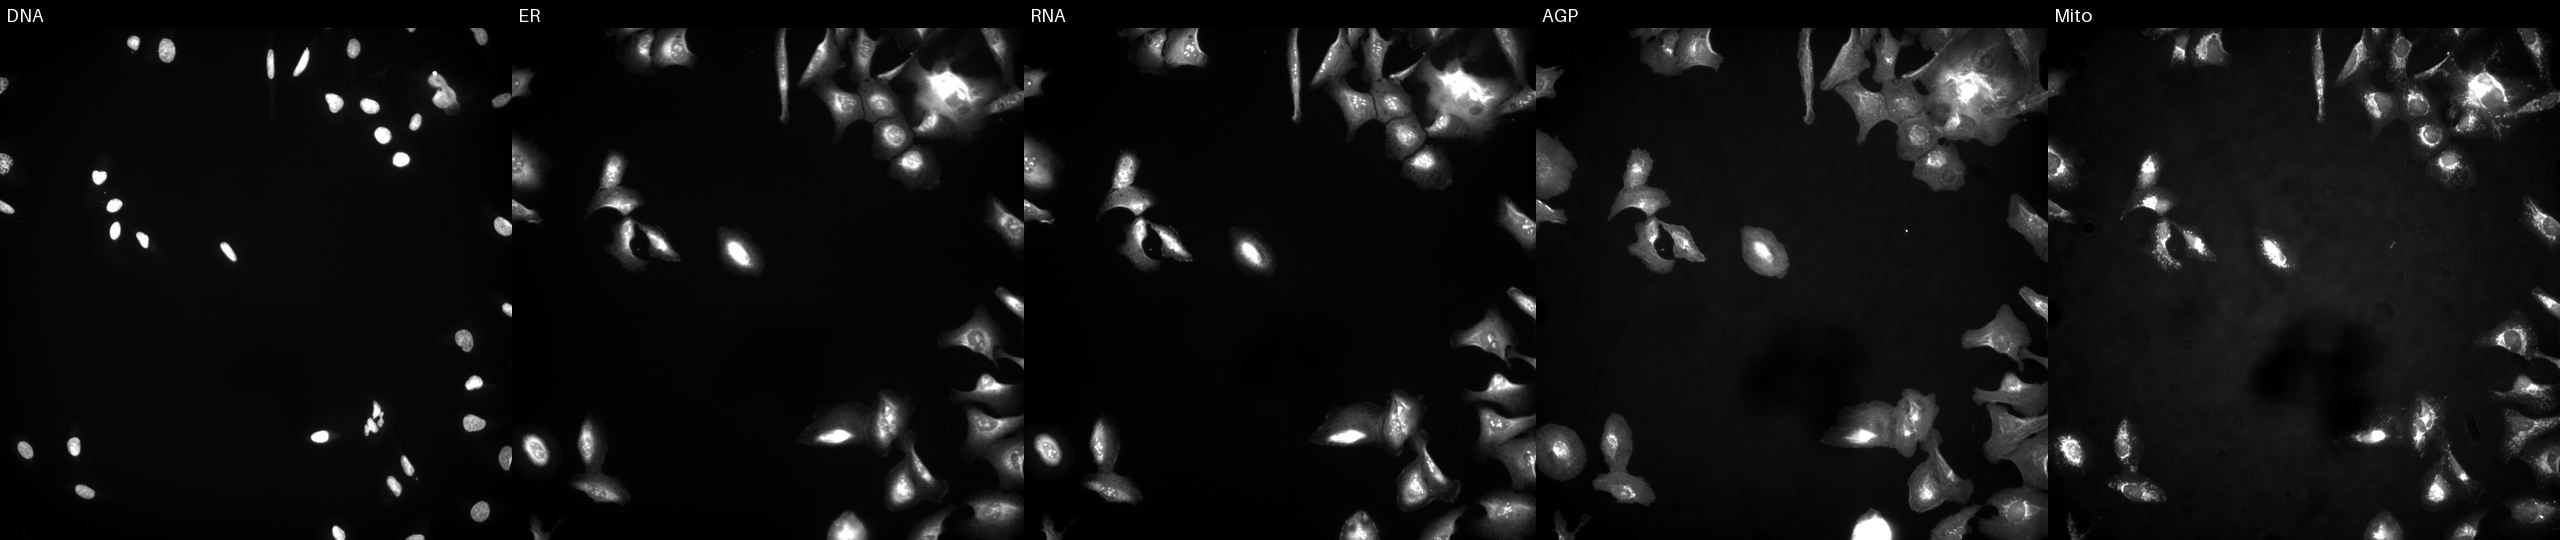
This image strip shows the five Cell Painting channels for a single field of U2OS cells overexpressing HNRNPUL1 via ORF transduction. Channels (left→right): Hoechst 33342, concanavalin A, SYTO 14, phalloidin and WGA, MitoTracker.